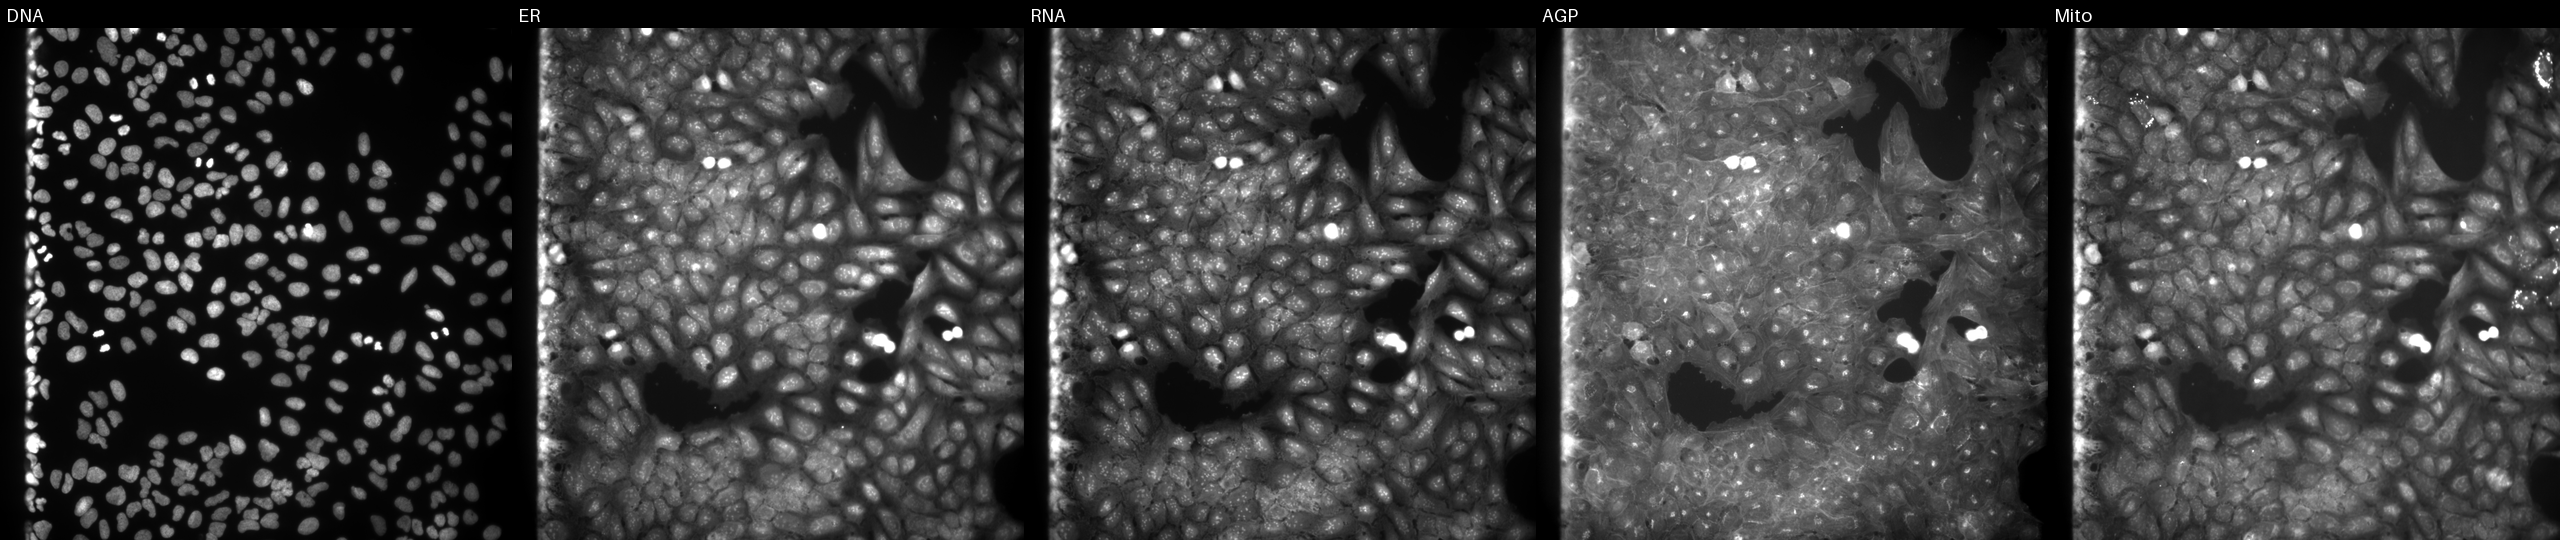
JUMP Cell Painting — COMPOUND plate. U2OS cells perturbed with a small-molecule compound (InChIKey ORZXNZPUHIVGAL-UHFFFAOYSA-N). The five panels, left to right, show DNA (nuclei); ER (endoplasmic reticulum); RNA (nucleoli and cytoplasmic RNA); AGP (actin cytoskeleton, Golgi, and plasma membrane); Mito (mitochondria).